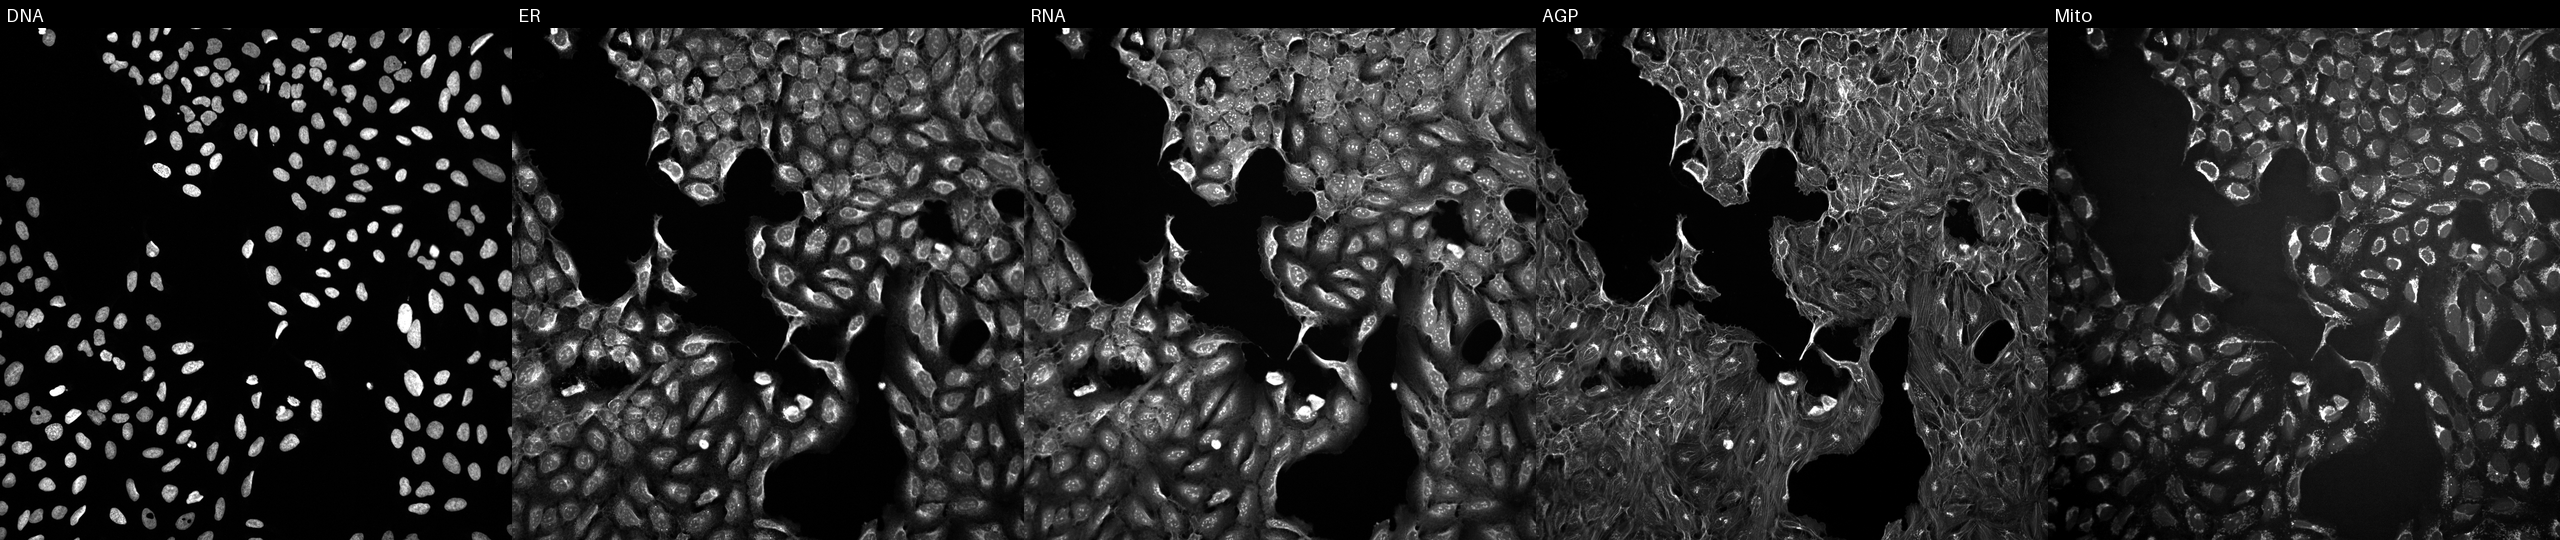
This image strip shows the five Cell Painting channels for a single field of U2OS cells exposed to a small-molecule compound (InChIKey DCHMWHAXZUYDKT-UHFFFAOYSA-N) (JUMP id JCP2022_015011). Panels show, left to right, DNA, ER, RNA, AGP, and Mito. Source 10, plate Dest210531-152324, well M11.